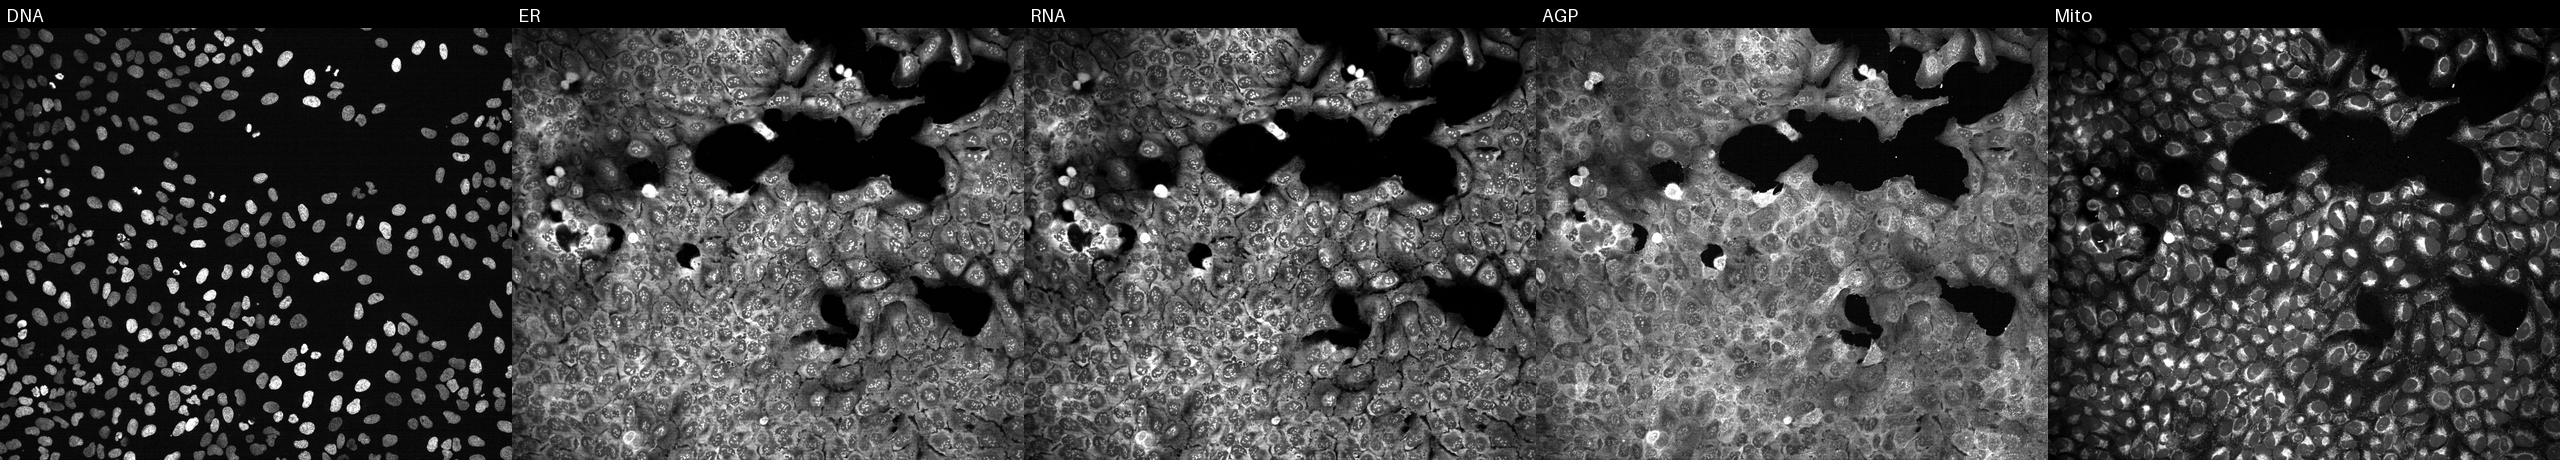
This image strip shows the five Cell Painting channels for a single field of U2OS cells following CRISPR knockout of GFPT2. Panels show, left to right, DNA (nuclei); ER (endoplasmic reticulum); RNA (nucleoli and cytoplasmic RNA); AGP (actin cytoskeleton, Golgi, and plasma membrane); Mito (mitochondria). Source 13, plate CP-CC9-R3-02, well J16.